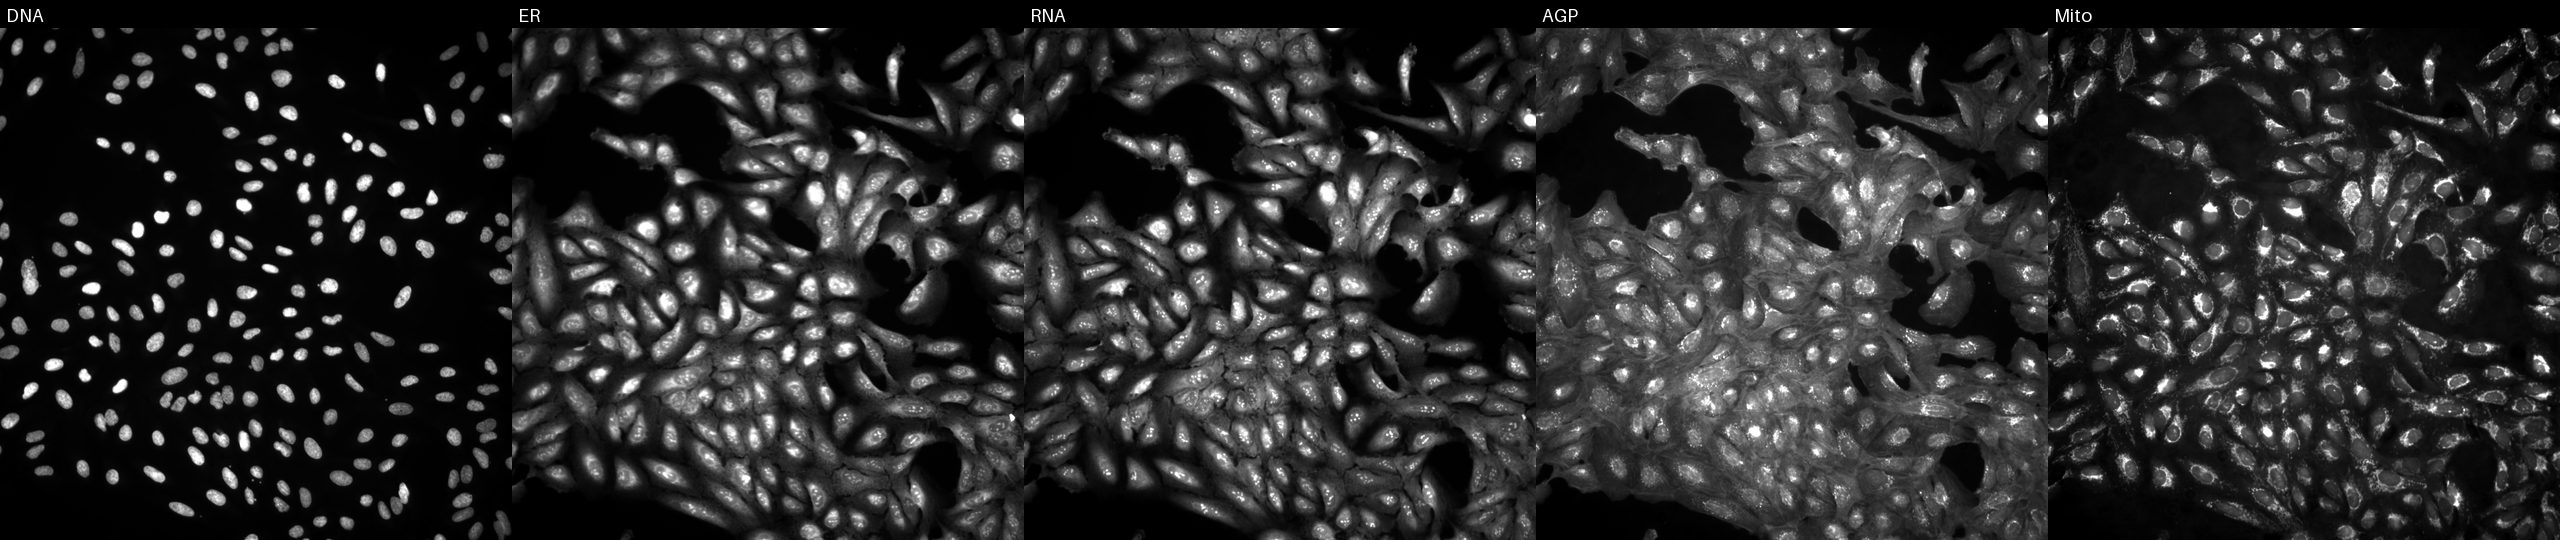
High-content fluorescence microscopy (Cell Painting). Cell line: U2OS. Perturbation: untreated (empty-well control). Channels (left→right): DNA (nuclei); ER (endoplasmic reticulum); RNA (nucleoli and cytoplasmic RNA); AGP (actin cytoskeleton, Golgi, and plasma membrane); Mito (mitochondria).